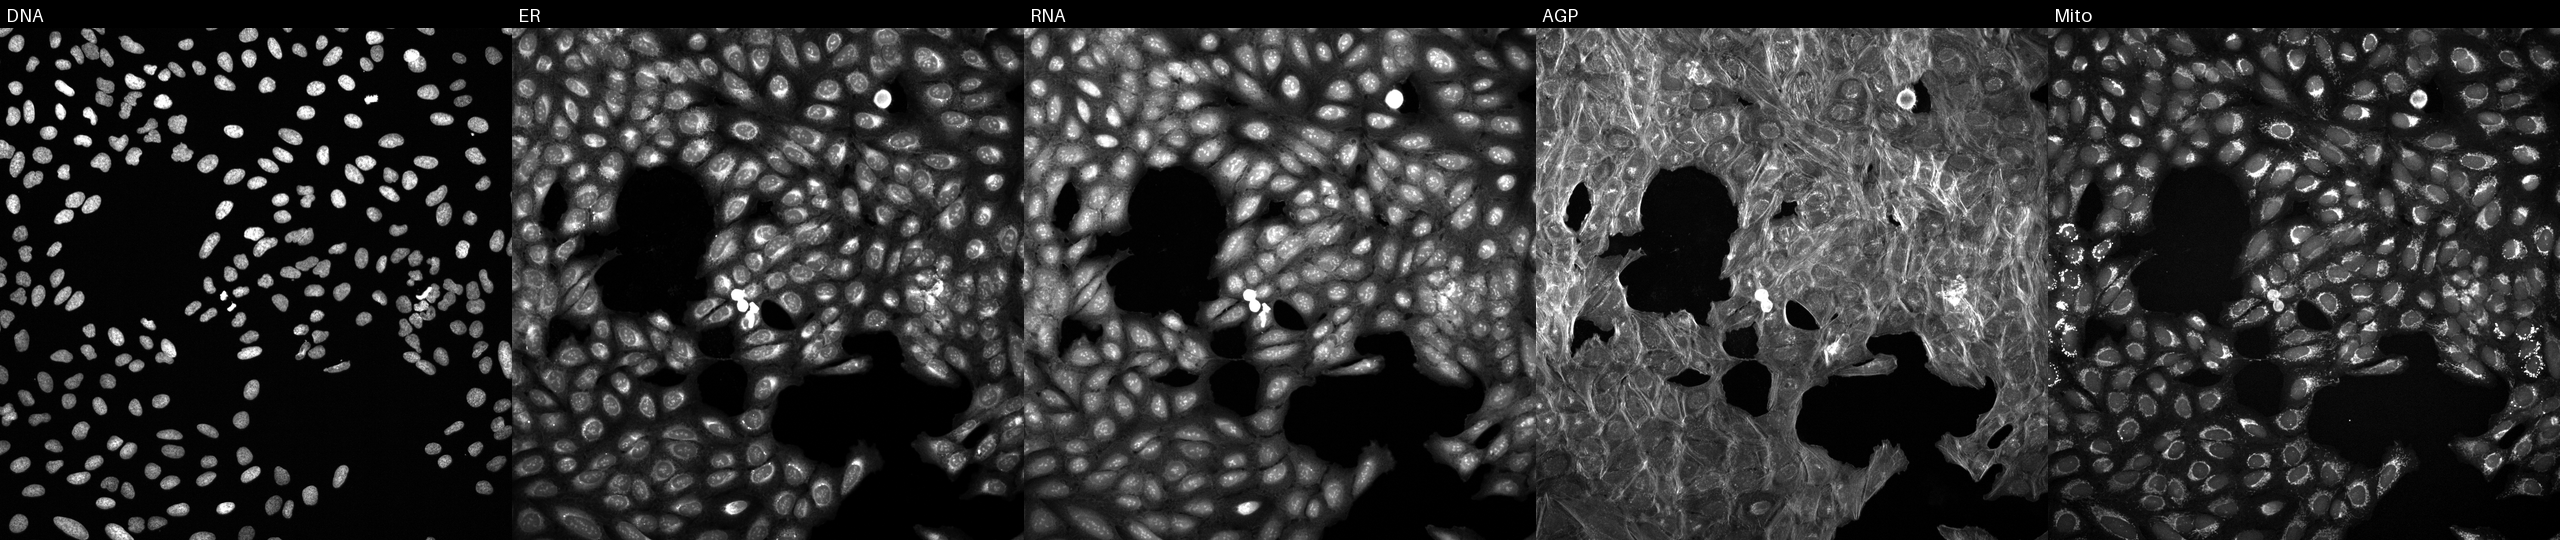
High-content fluorescence microscopy (Cell Painting). Cell line: U2OS. Perturbation: treated with a small-molecule compound (InChIKey ZXQYWXBEHUNHOM-UHFFFAOYSA-N) (JUMP id JCP2022_116319). Panels show, left to right, DNA, ER, RNA, AGP, and Mito. Source 6, plate 110000293083, well N09.